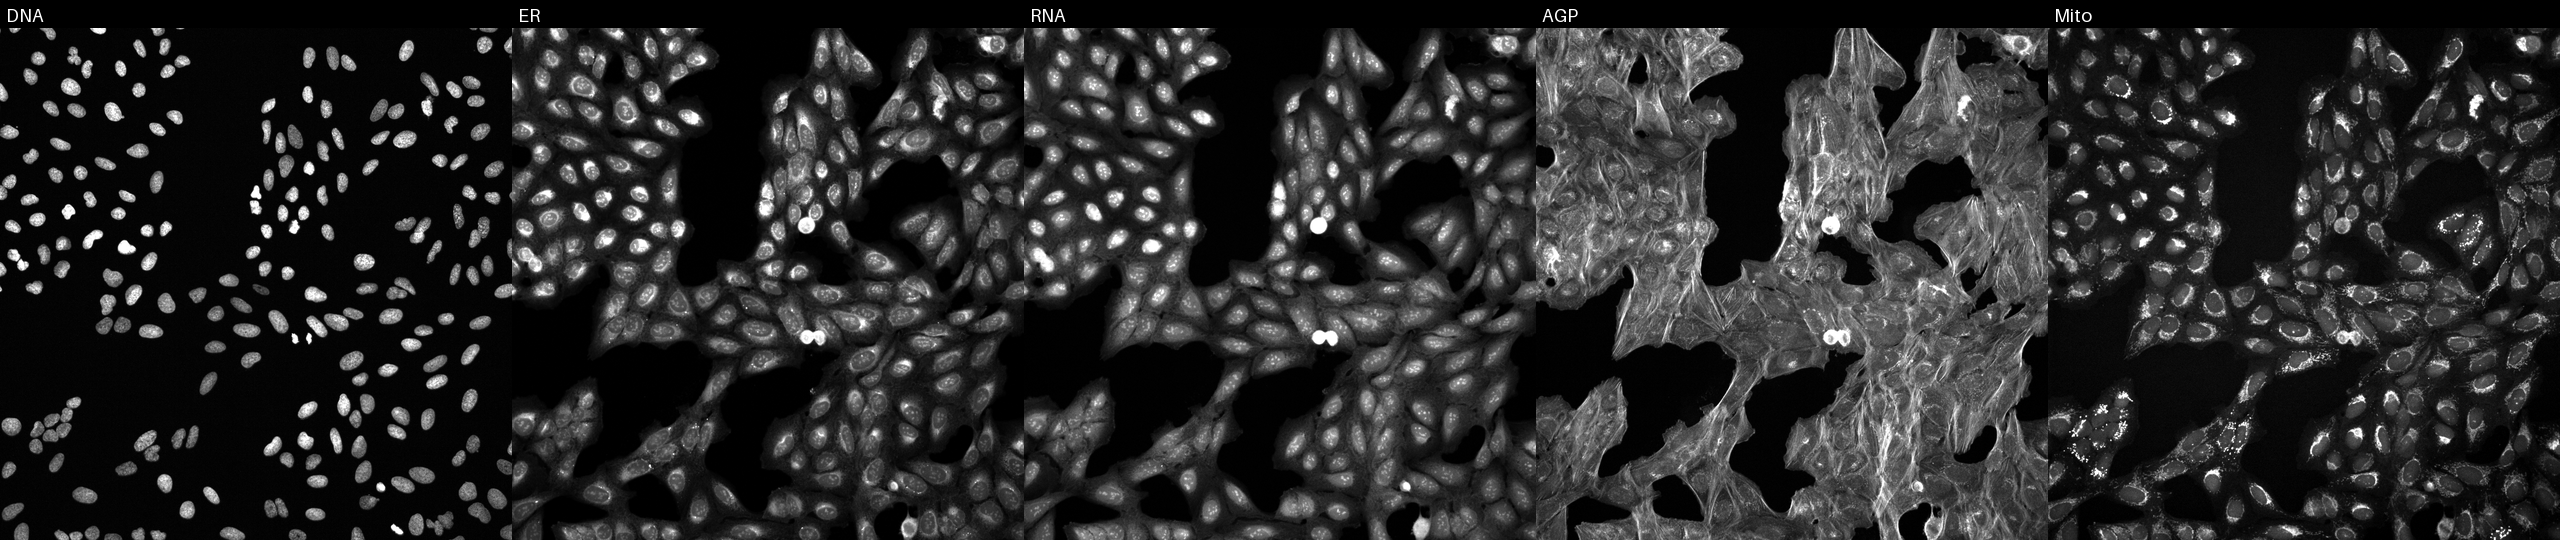
U2OS cells, Cell Painting assay, treated with a small-molecule compound (InChIKey NUKYPUAOHBNCPY-UHFFFAOYSA-N). From left to right: Hoechst 33342, concanavalin A, SYTO 14, phalloidin and WGA, MitoTracker. Each panel is percentile-stretched 16-bit fluorescence.